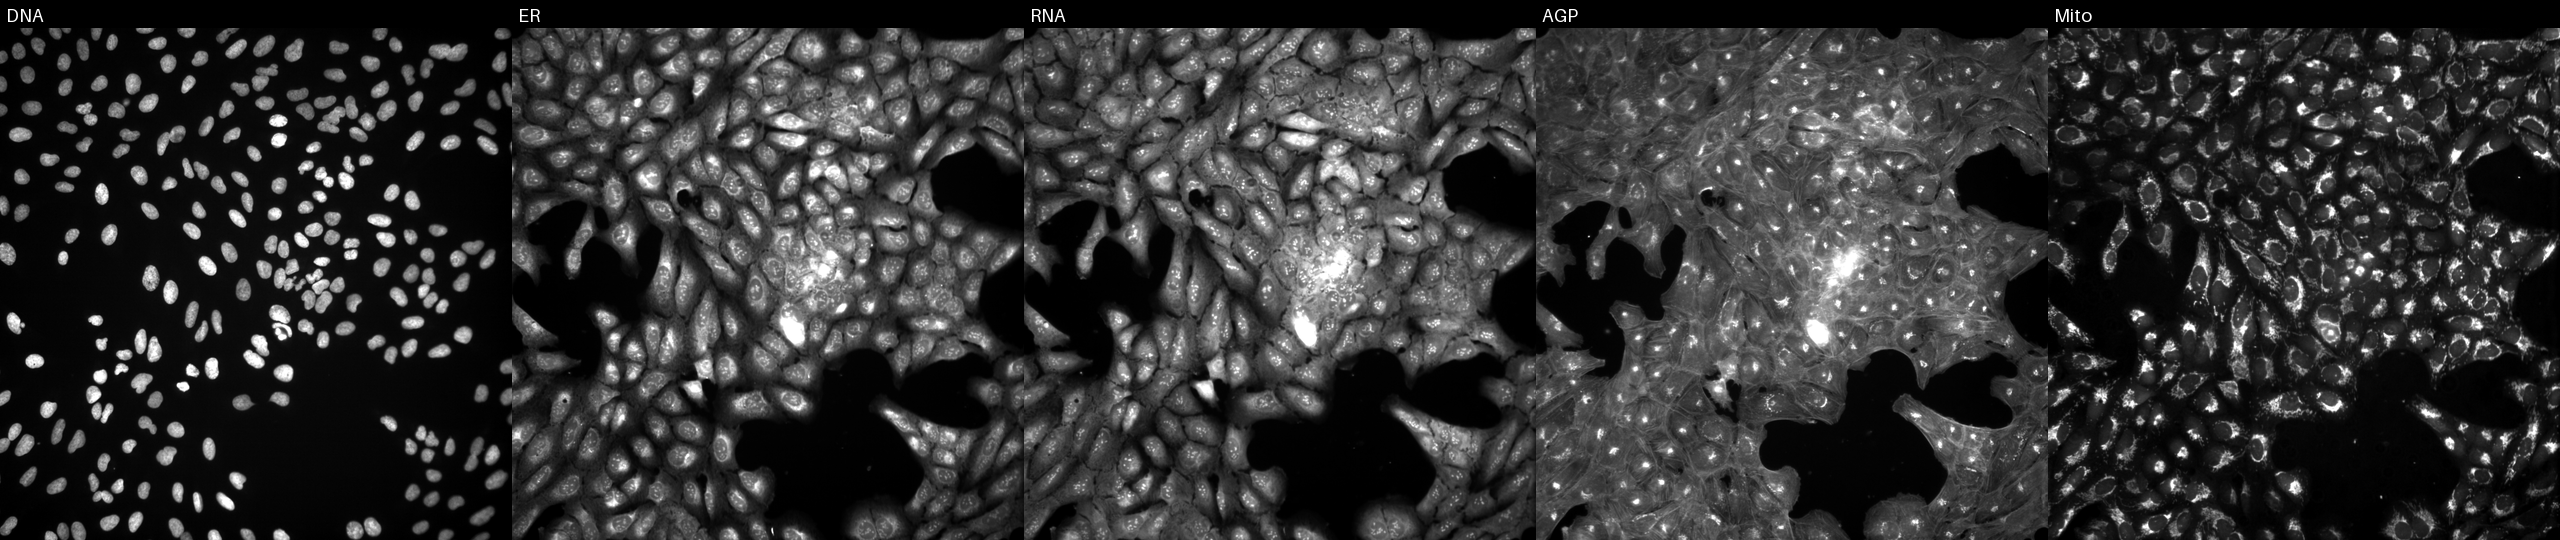
This image strip shows the five Cell Painting channels for a single field of U2OS cells exposed to a small-molecule compound (InChIKey PMLSNVUJXXGRRW-UHFFFAOYSA-N). Panels show, left to right, DNA, ER, RNA, AGP, and Mito. Source 3, plate BR5867a3, well F04.